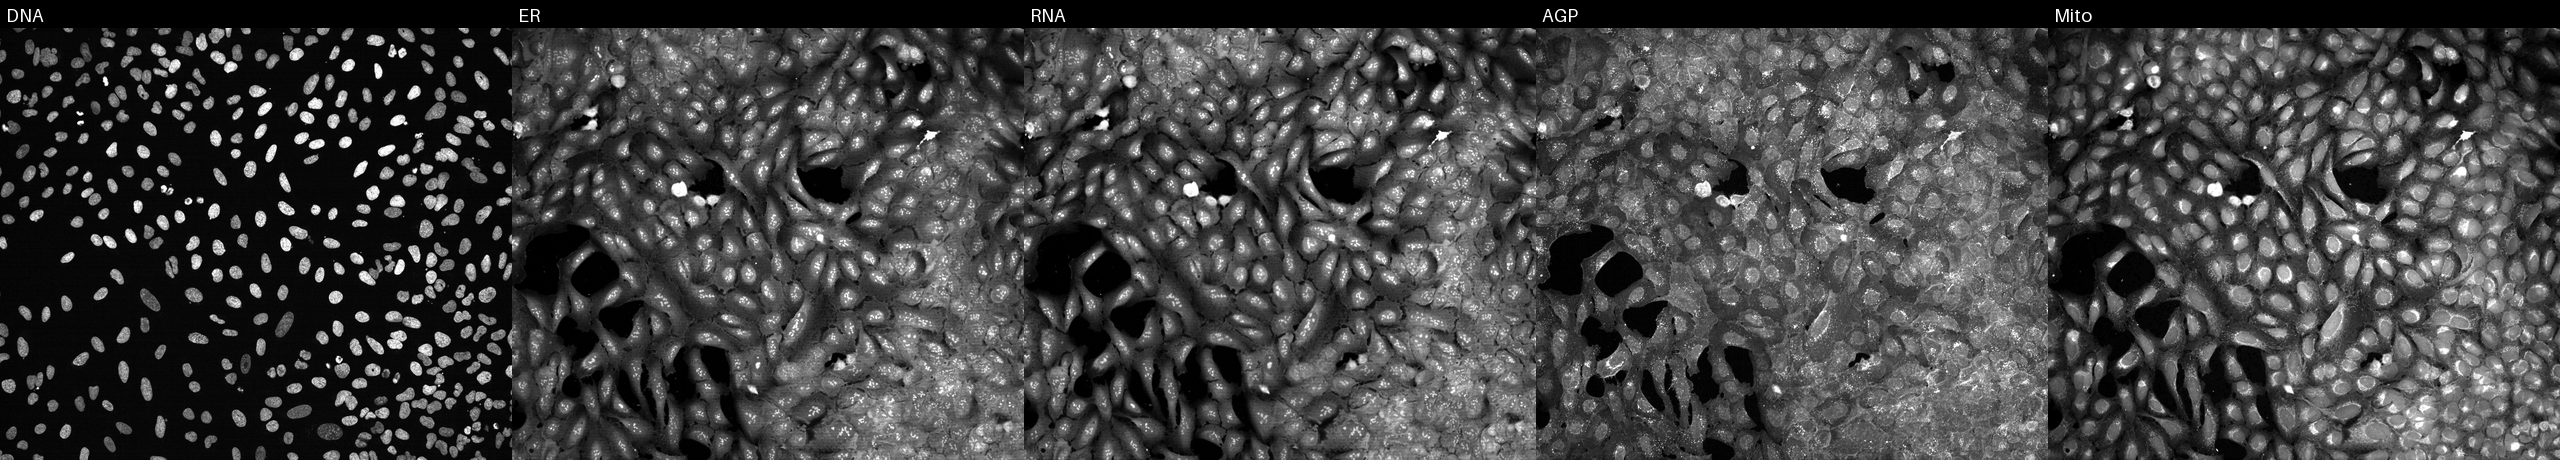
The five panels, left to right, show DNA, ER, RNA, AGP, and Mito. U2OS osteosarcoma cells with SLC36A3 knocked out by CRISPR. Cell Painting assay, JUMP-CP dataset. Source 13, plate CP-CC9-R1-02, well H05.